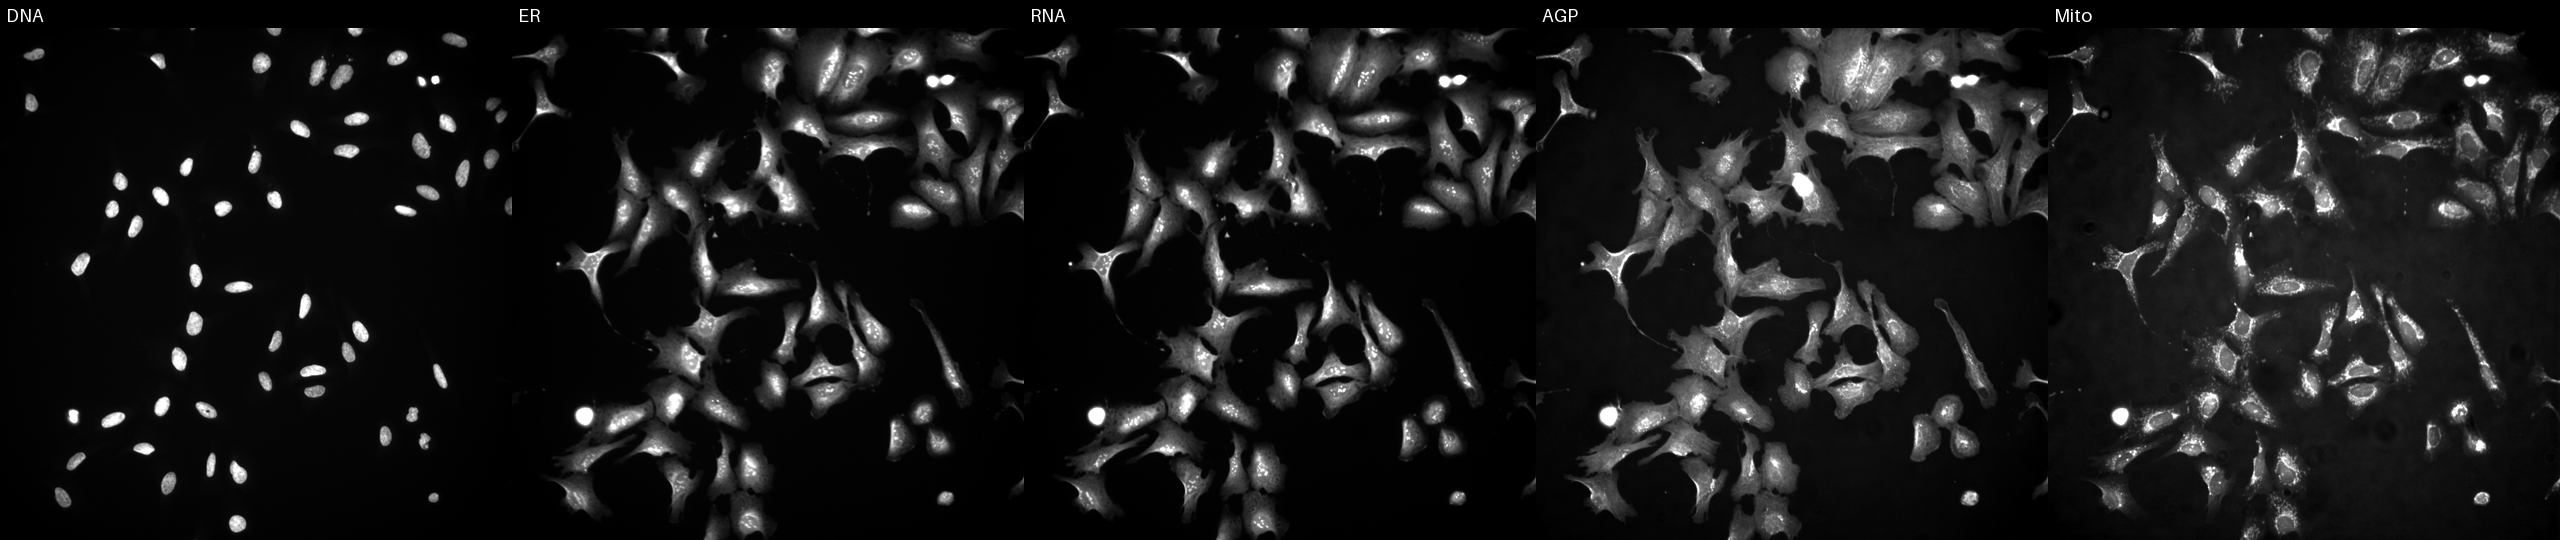
U2OS cells, Cell Painting assay, overexpressing RTP4 via ORF transduction (JUMP id JCP2022_908251). Panels show, left to right, DNA, ER, RNA, AGP, and Mito. Each panel is percentile-stretched 16-bit fluorescence. Source 4, plate BR00124787, well N02.